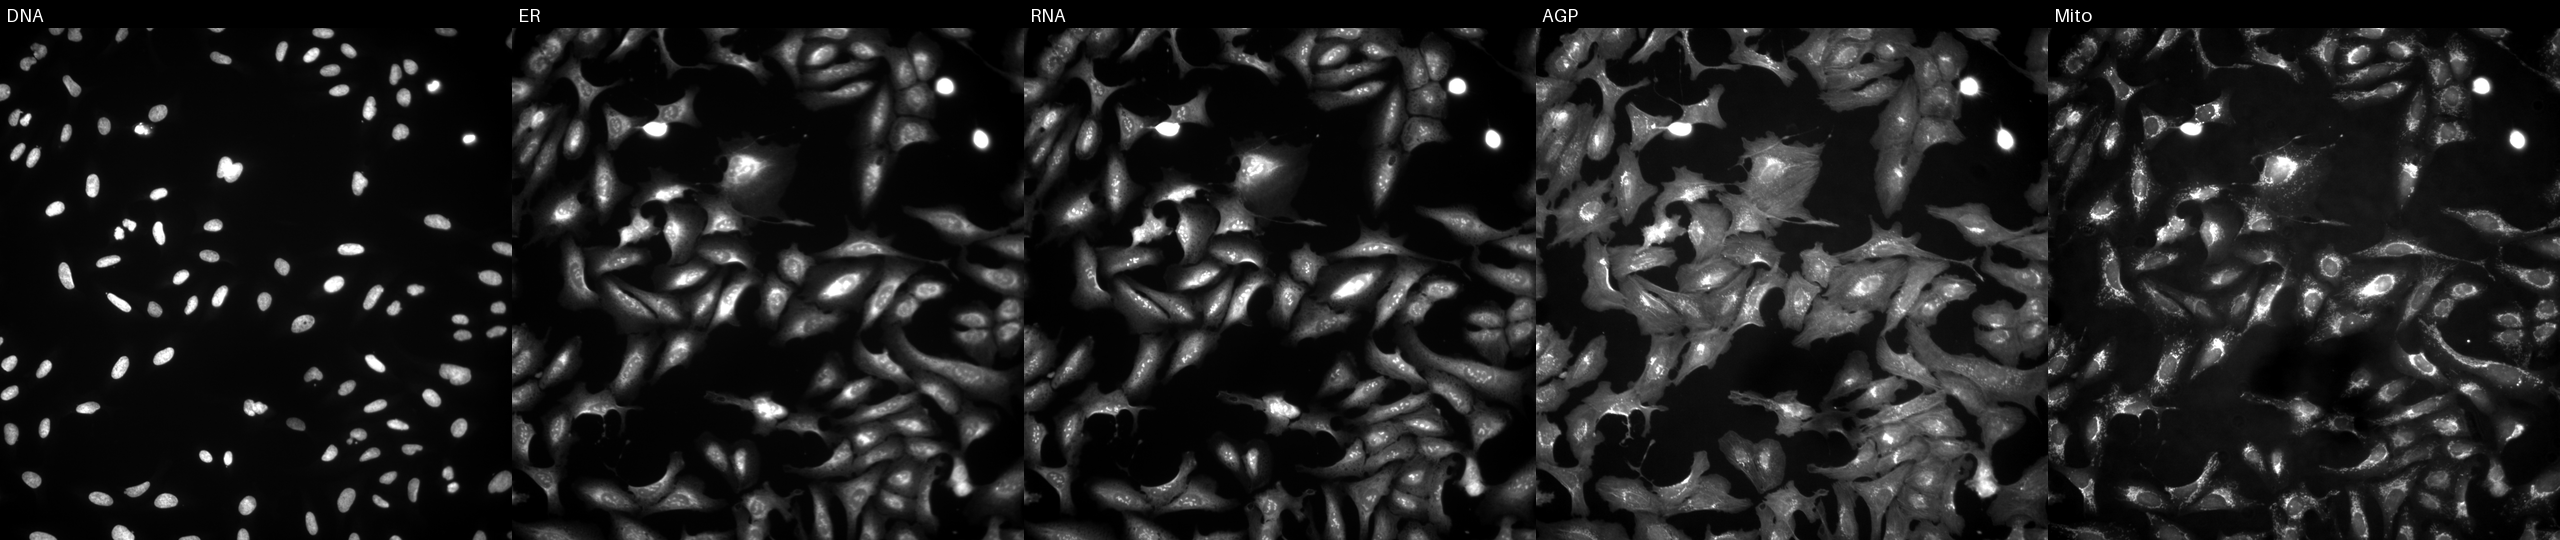
Channels (left→right): DNA (nuclei); ER (endoplasmic reticulum); RNA (nucleoli and cytoplasmic RNA); AGP (actin cytoskeleton, Golgi, and plasma membrane); Mito (mitochondria). U2OS osteosarcoma cells transduced with an ORF construct for LRRIQ3 (JUMP id JCP2022_912237). Cell Painting assay, JUMP-CP dataset. Source 4, plate BR00124790, well G21.